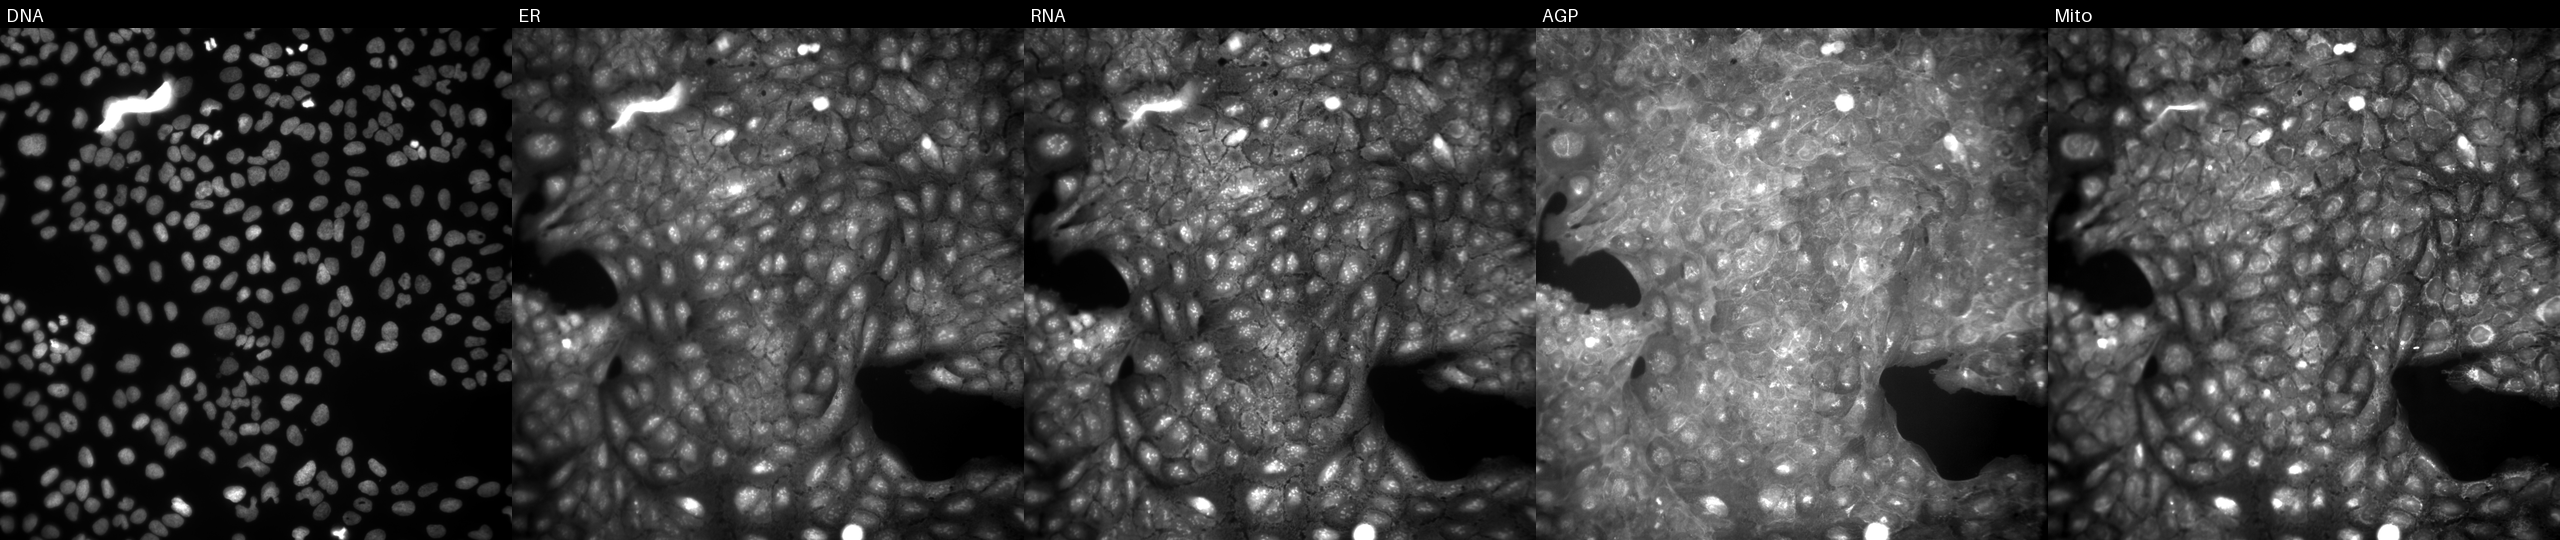
U2OS cells, Cell Painting assay, exposed to a small-molecule compound [SMILES: O=C(N=c1[nH]c(-c2ccc(Cl)cc2)cs1)c1ccc([N+](=O)[O-])cc1] (JUMP id JCP2022_050245). Channels (left→right): DNA (nuclei); ER (endoplasmic reticulum); RNA (nucleoli and cytoplasmic RNA); AGP (actin cytoskeleton, Golgi, and plasma membrane); Mito (mitochondria). Each panel is percentile-stretched 16-bit fluorescence.